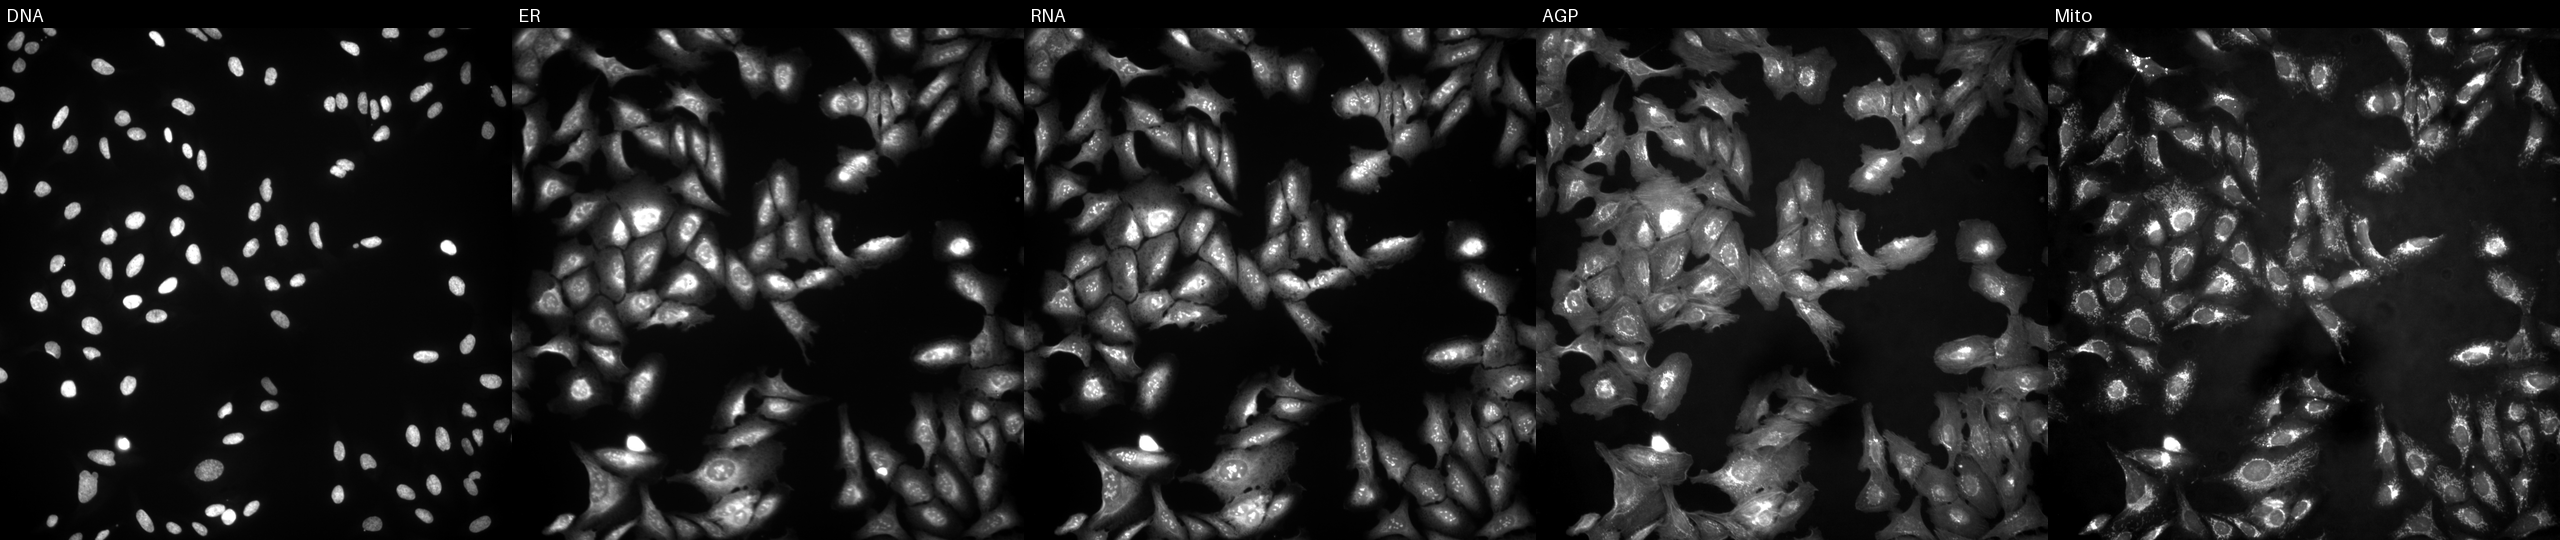
This image strip shows the five Cell Painting channels for a single field of U2OS cells with SIDT2 overexpressed (ORF) (JUMP id JCP2022_911138). The five panels, left to right, show Hoechst 33342, concanavalin A, SYTO 14, phalloidin and WGA, MitoTracker.